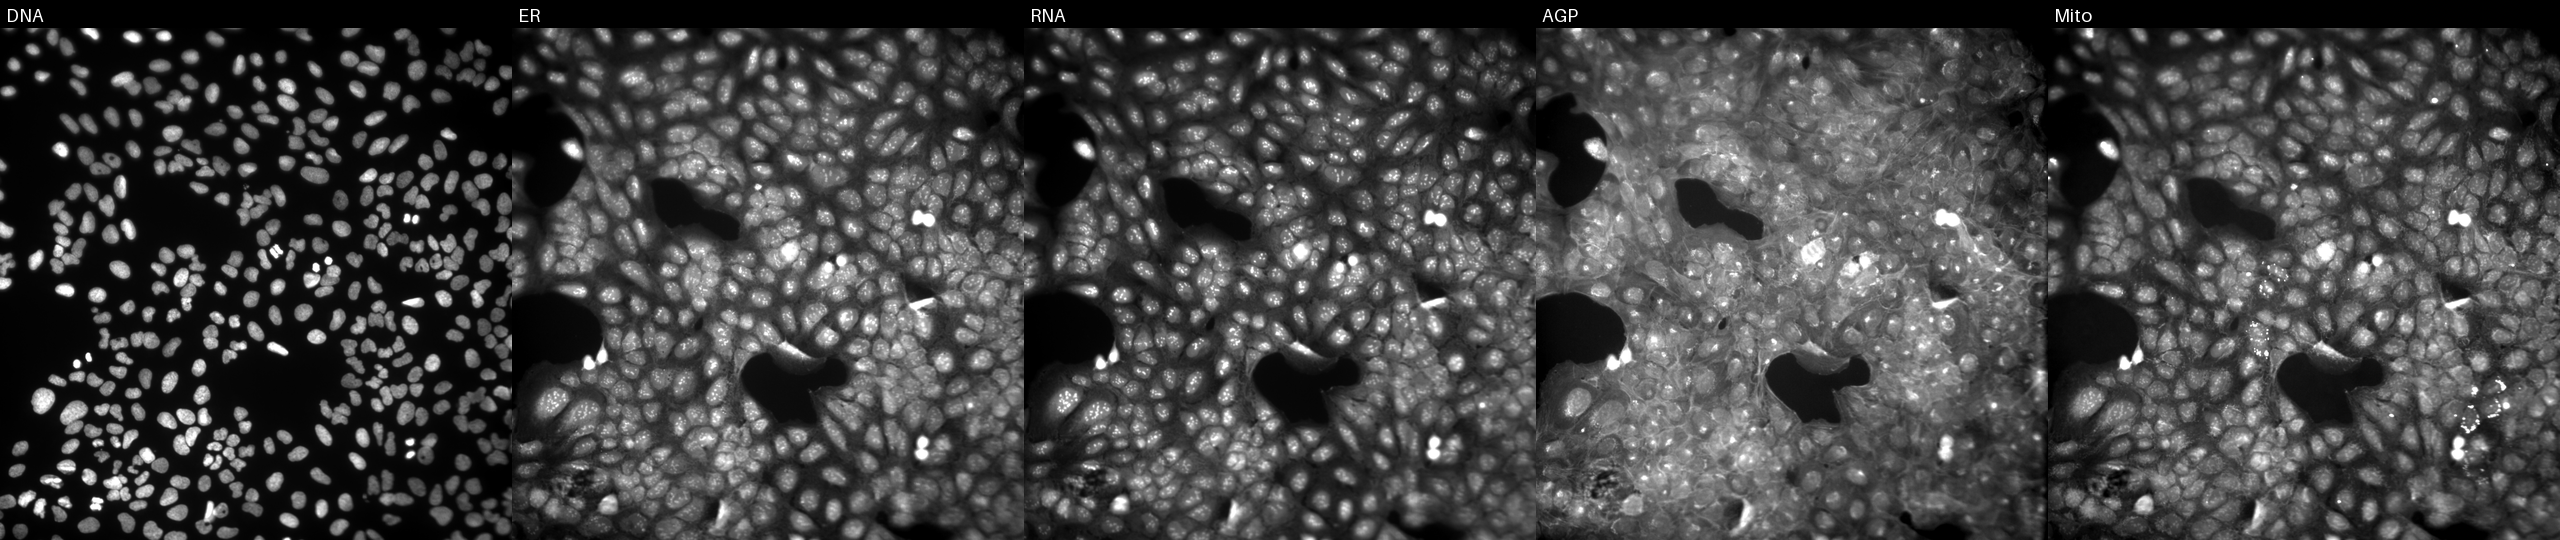
From left to right: DNA, ER, RNA, AGP, and Mito. U2OS osteosarcoma cells perturbed with a small-molecule compound (InChIKey NGHOGFNFZVXSRC-UHFFFAOYSA-N). Cell Painting assay, JUMP-CP dataset.